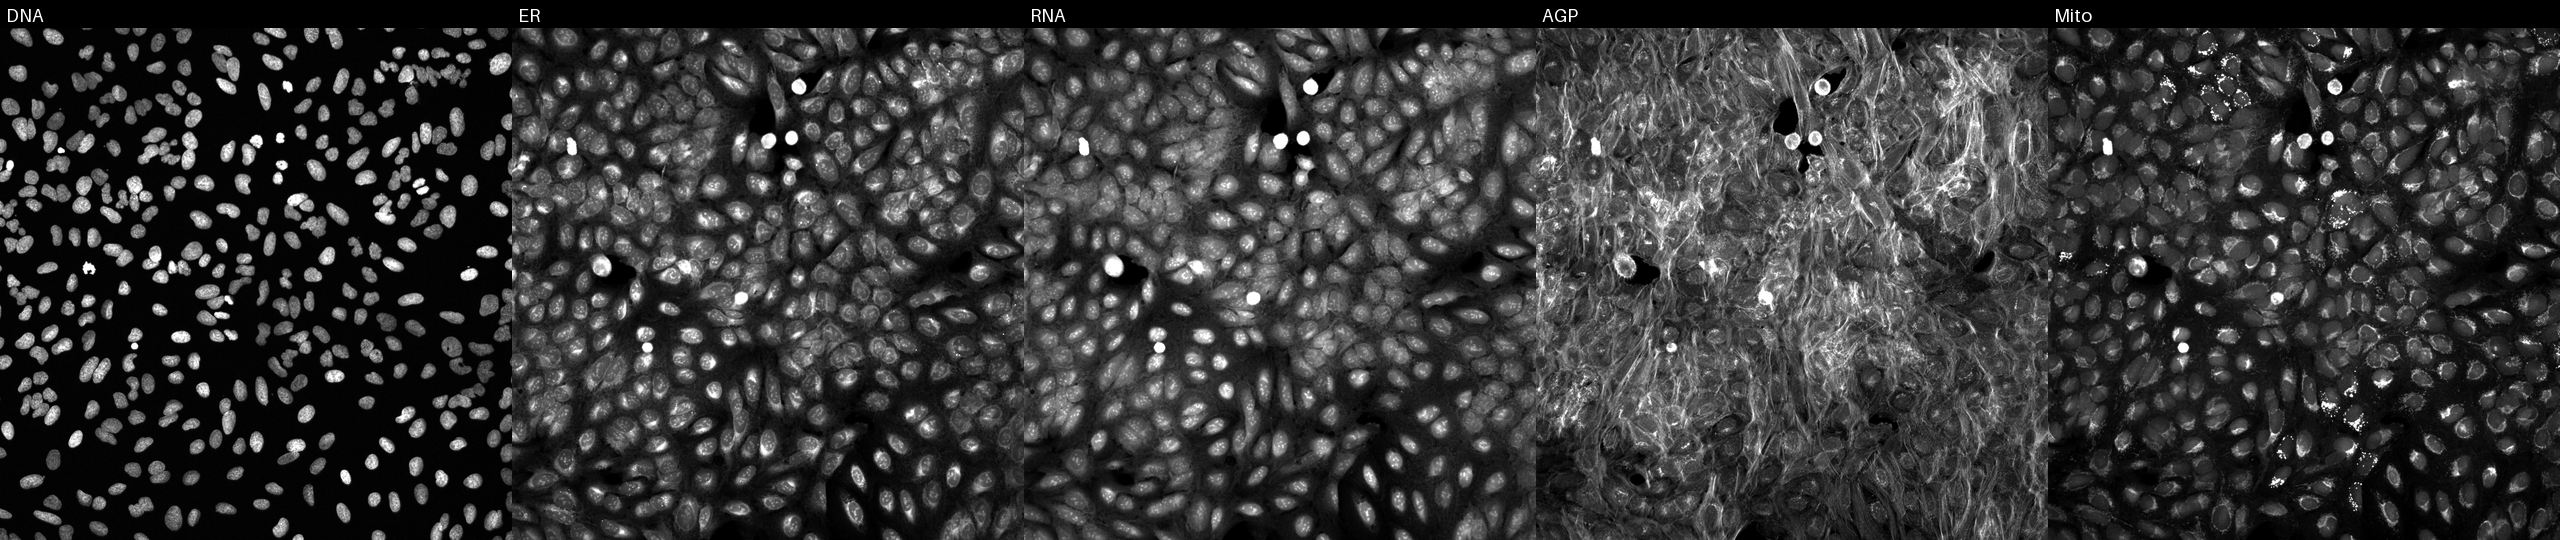
Five-channel Cell Painting image of U2OS cells treated with DMSO vehicle only (negative control) (JUMP id JCP2022_033924). Panels show, left to right, DNA, ER, RNA, AGP, and Mito.